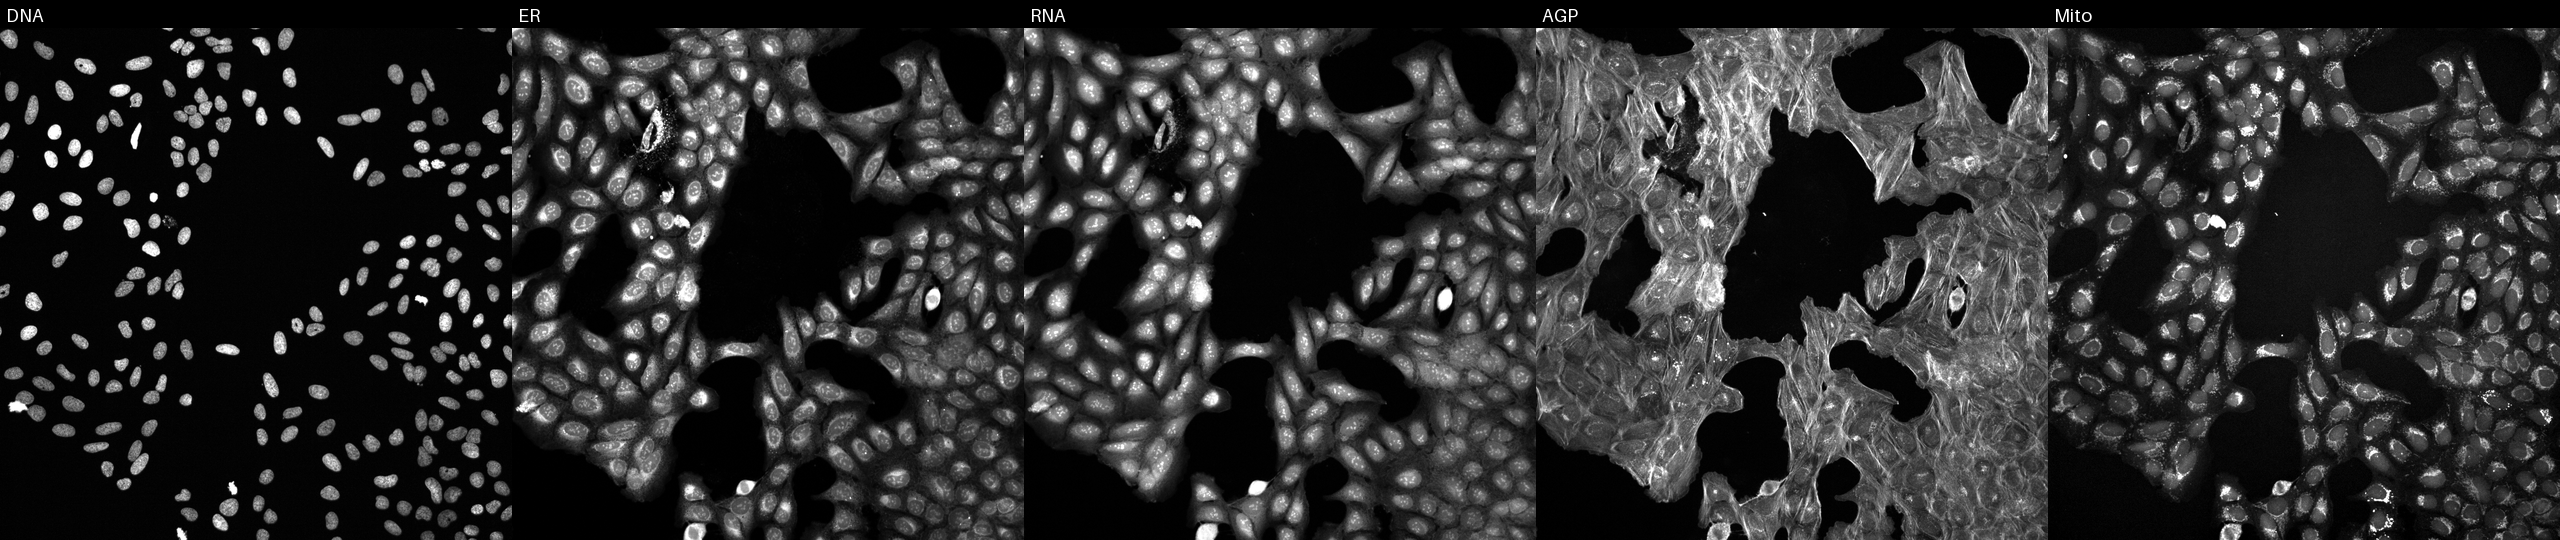
Panels show, left to right, DNA, ER, RNA, AGP, and Mito. U2OS osteosarcoma cells treated with a small-molecule compound (InChIKey MSCCQMPEJREDNY-UHFFFAOYSA-N). Cell Painting assay, JUMP-CP dataset.